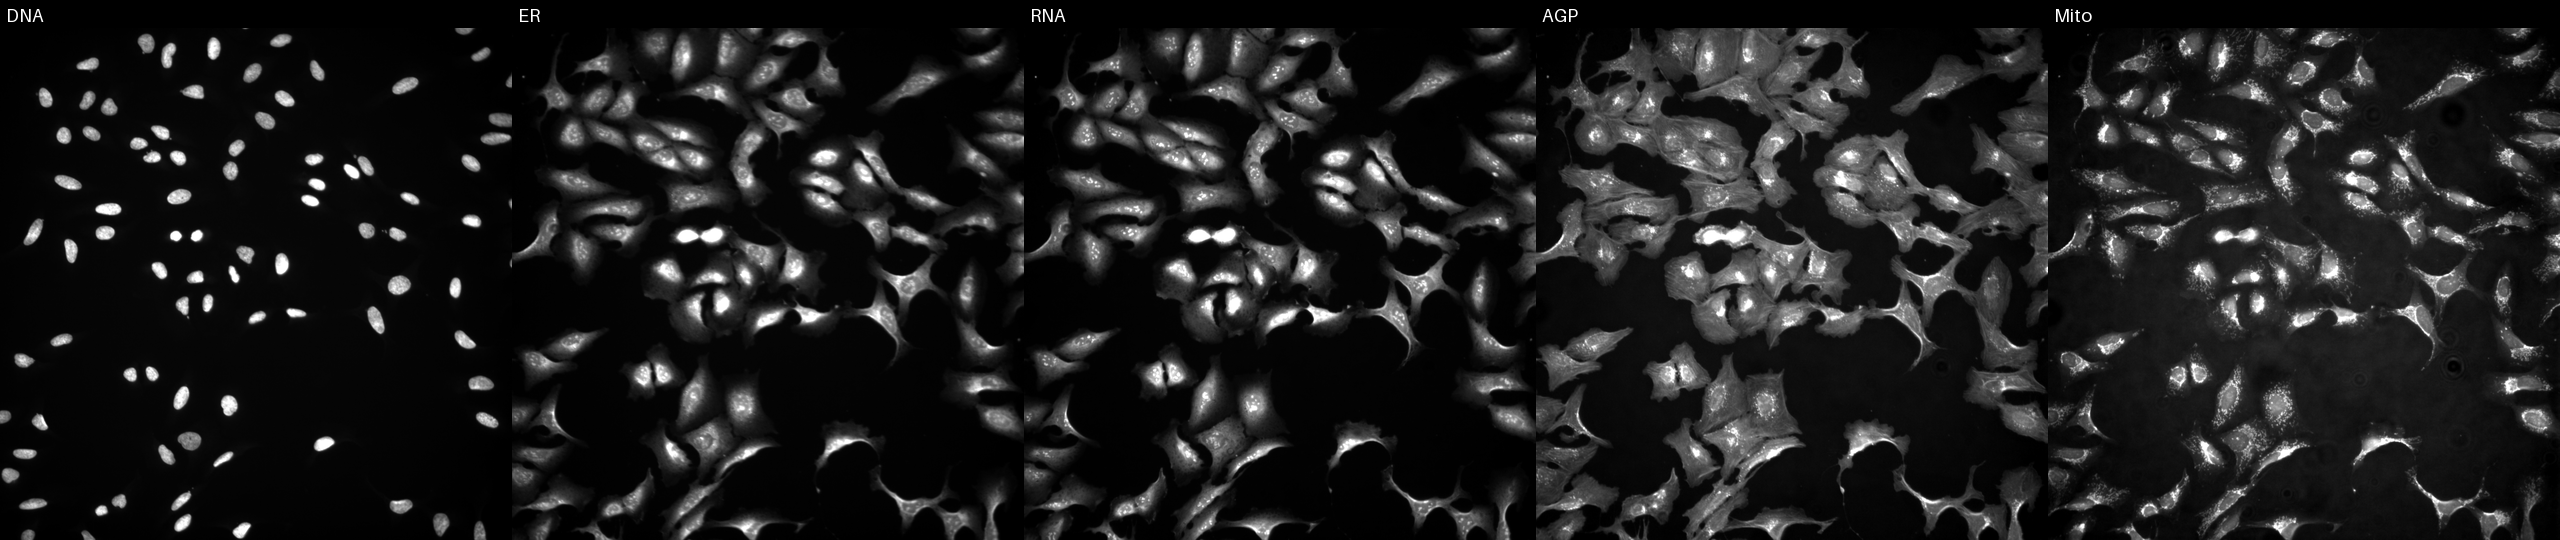
JUMP Cell Painting — ORF plate. U2OS cells transduced with an ORF construct for MARK4 (JUMP id JCP2022_911569). The five panels, left to right, show DNA, ER, RNA, AGP, and Mito.